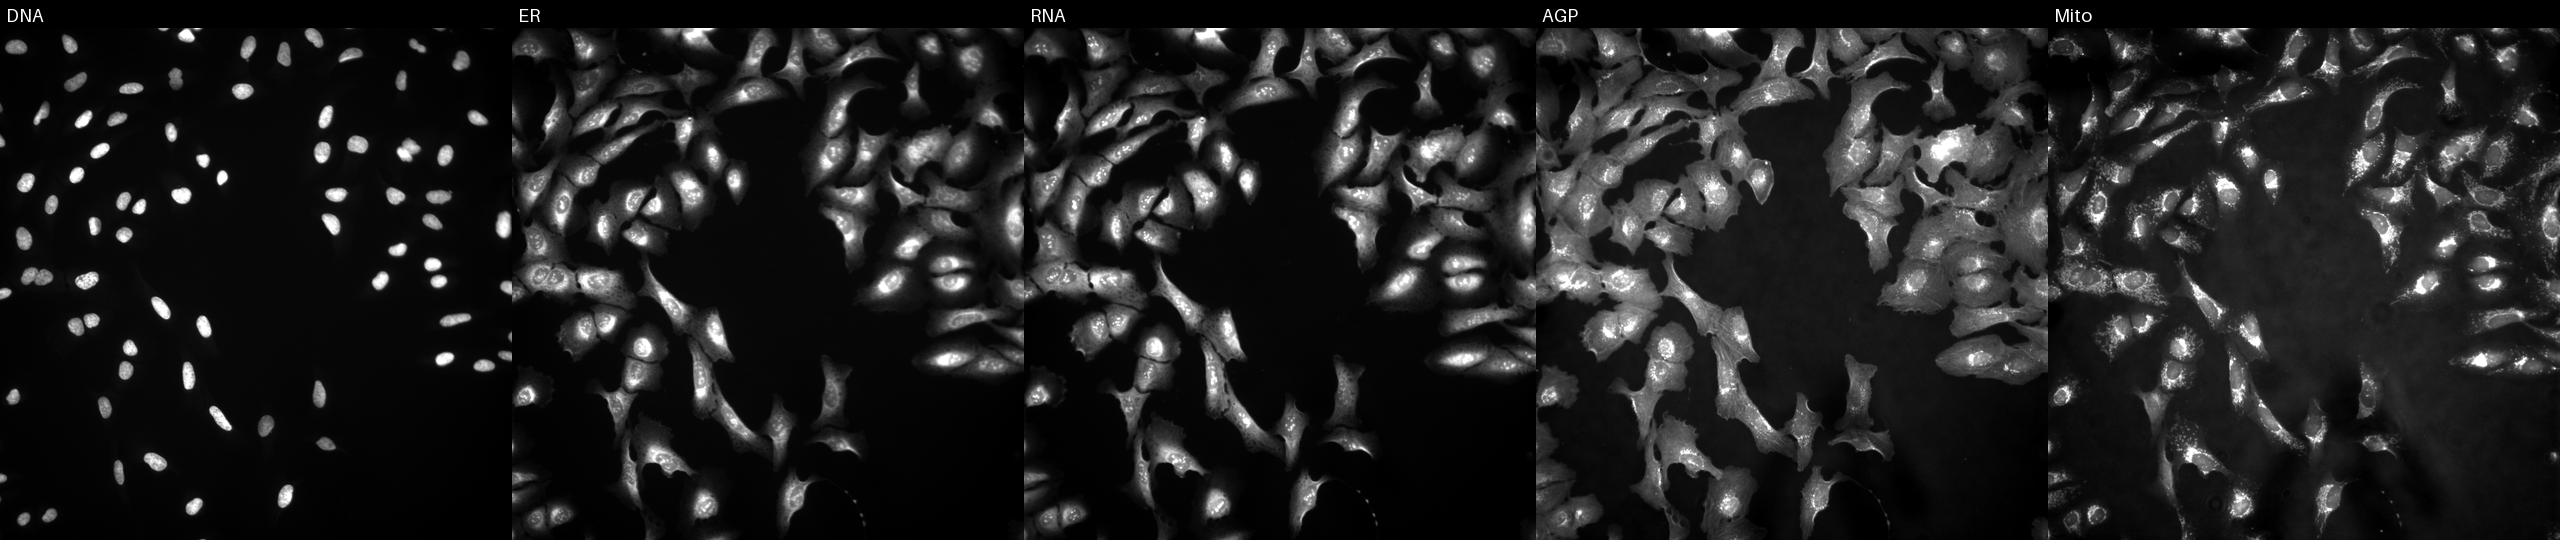
JUMP Cell Painting — ORF plate. U2OS cells untreated (empty-well control) (JUMP id JCP2022_999999). The five panels, left to right, show Hoechst 33342, concanavalin A, SYTO 14, phalloidin and WGA, MitoTracker. Source 4, plate BR00121543, well C23.